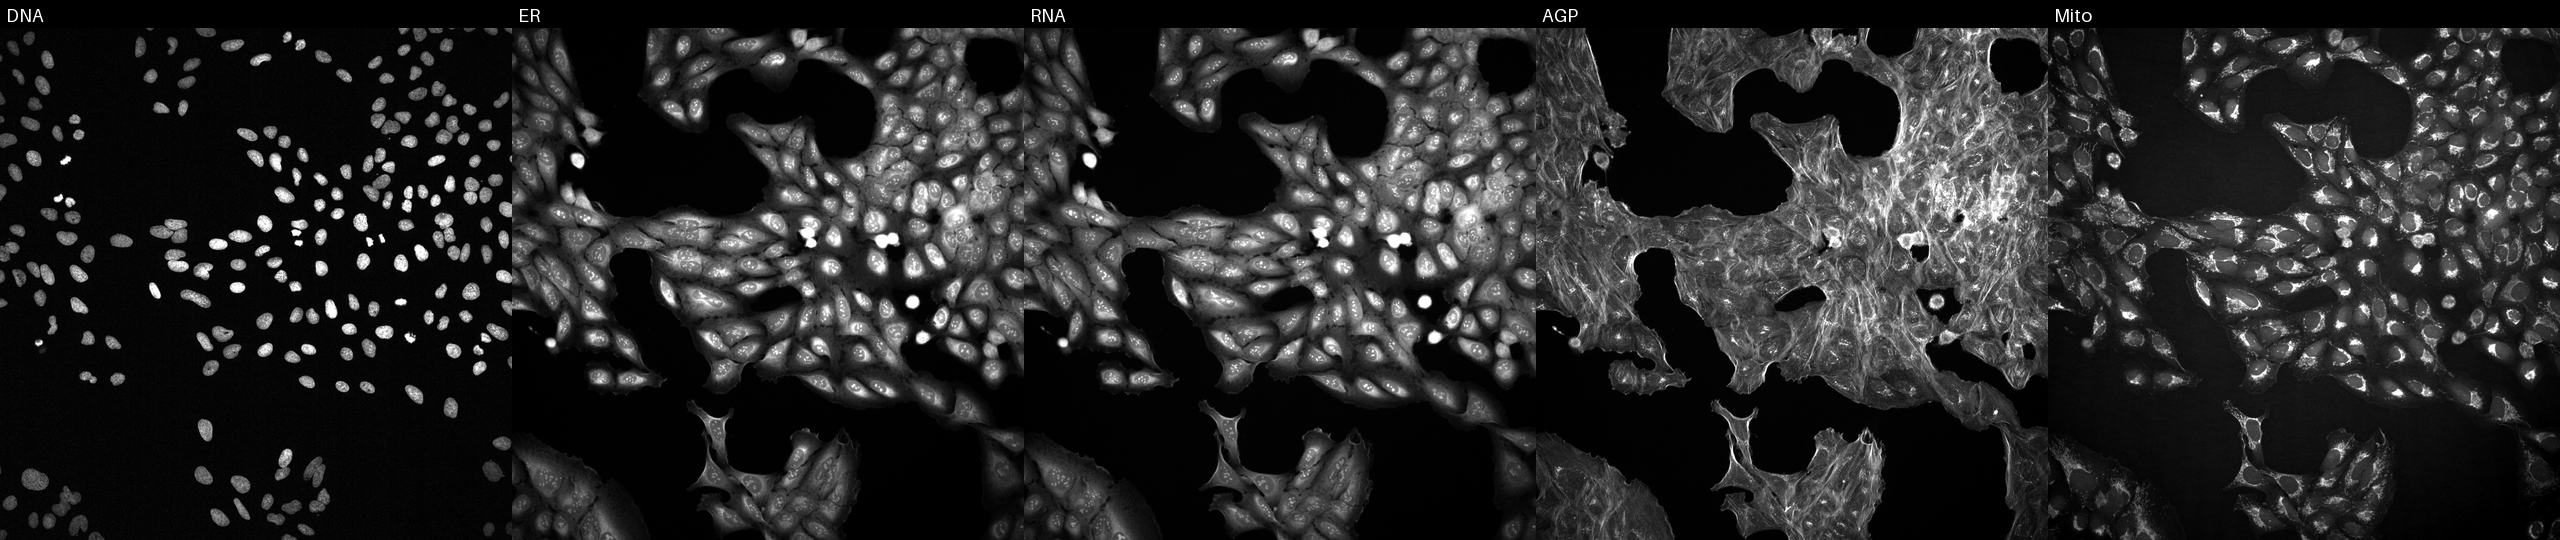
High-content fluorescence microscopy (Cell Painting). Cell line: U2OS. Perturbation: exposed to DMSO alone as a negative control (JUMP id JCP2022_033924). Panels show, left to right, DNA, ER, RNA, AGP, and Mito.